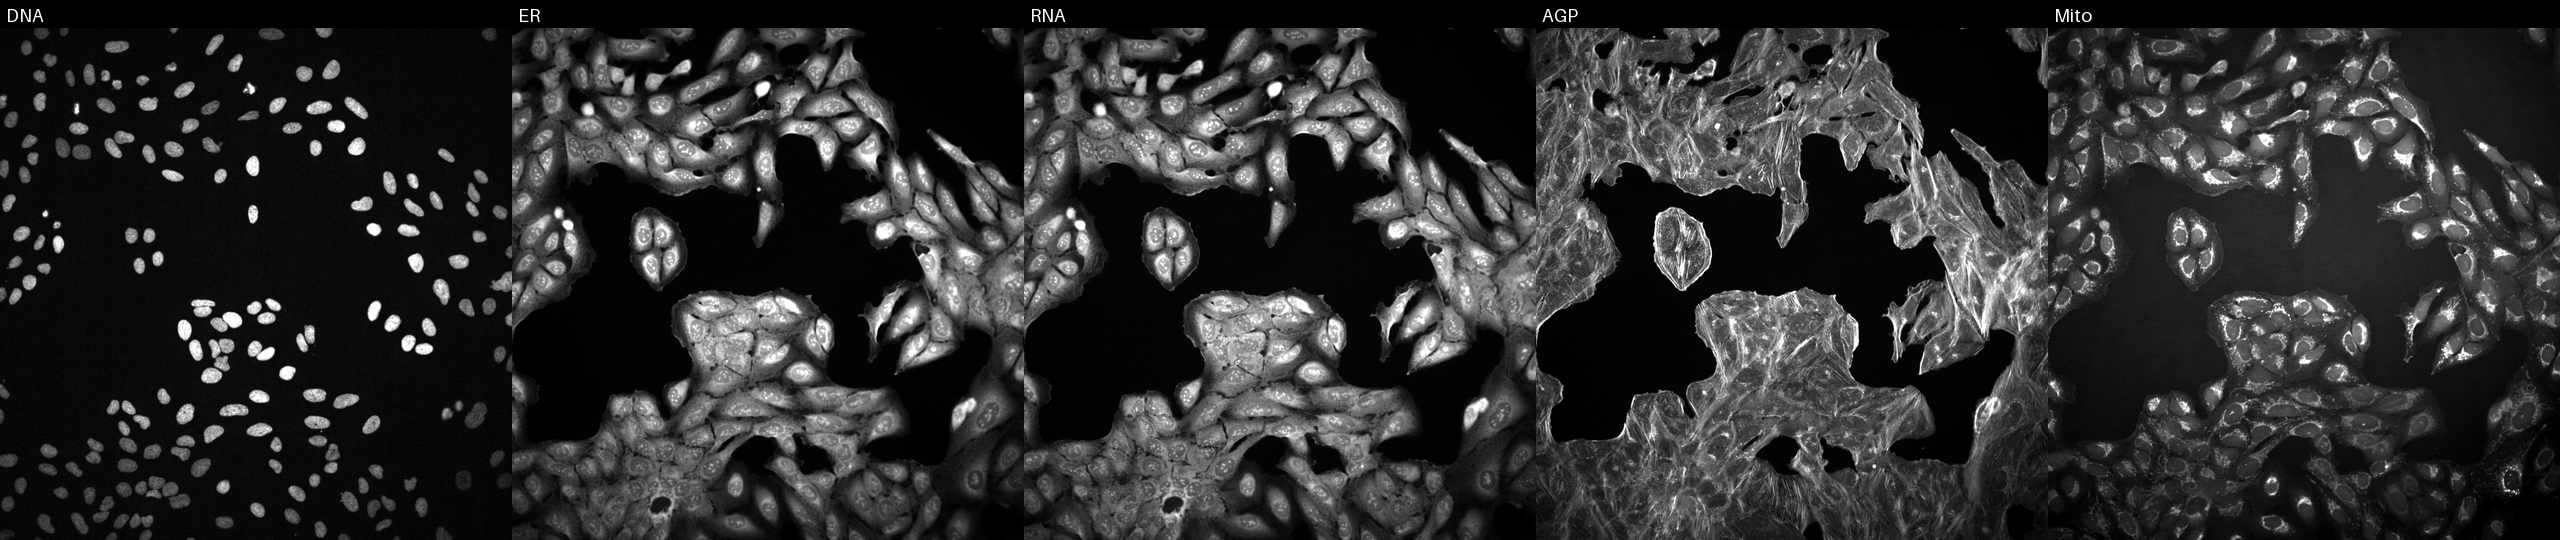
U2OS cells, Cell Painting assay, exposed to DMSO alone as a negative control (JUMP id JCP2022_033924). The five panels, left to right, show DNA, ER, RNA, AGP, and Mito. Each panel is percentile-stretched 16-bit fluorescence. Source 2, plate 1053597936, well H18.